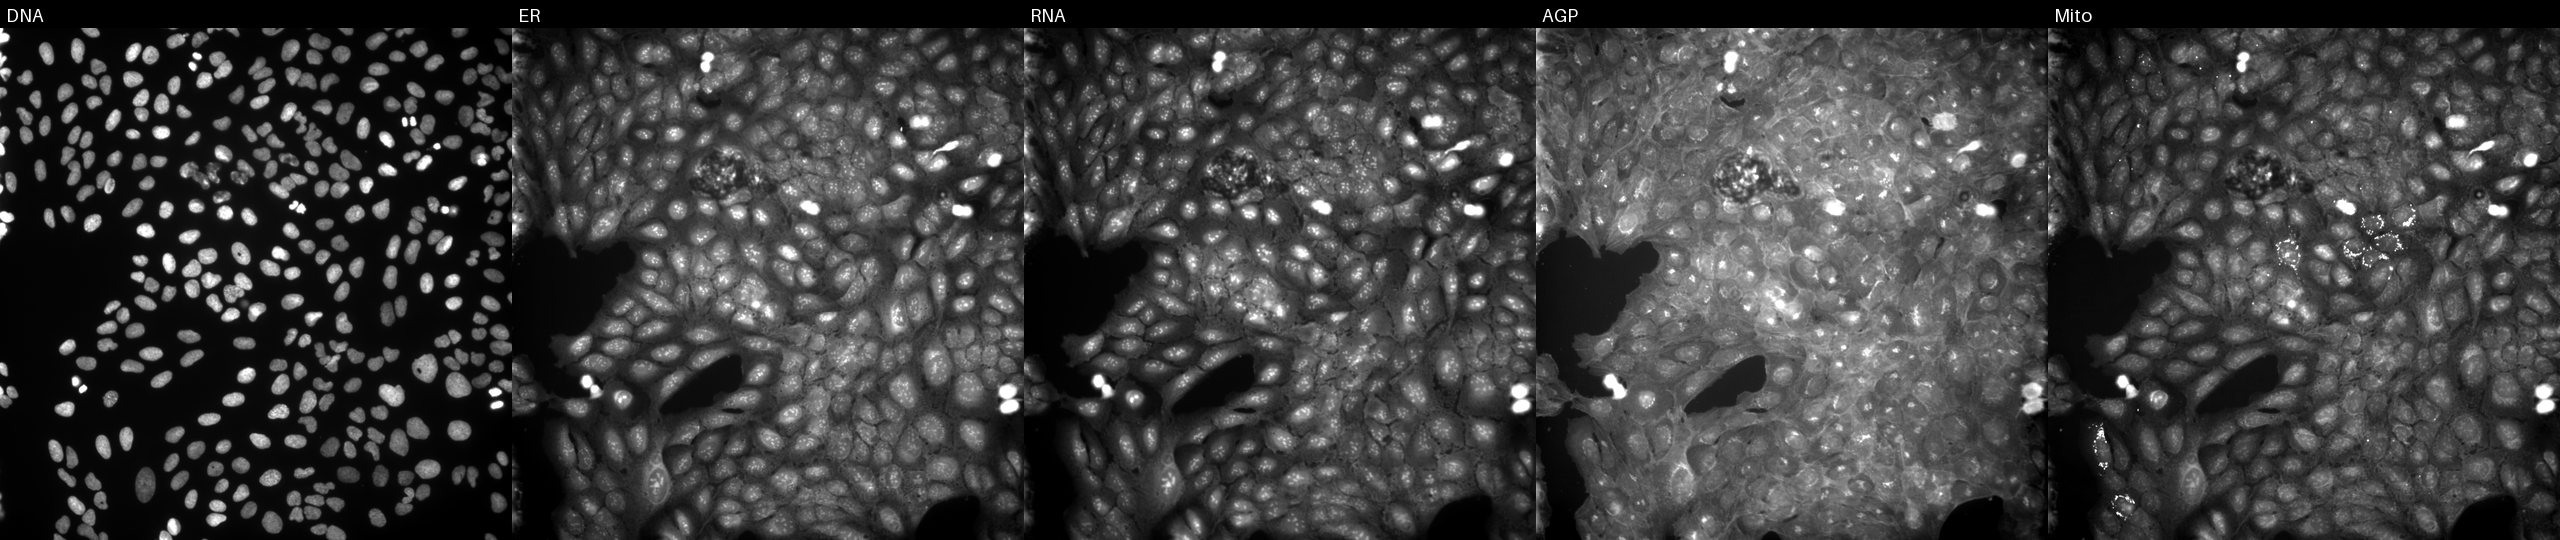
This image strip shows the five Cell Painting channels for a single field of U2OS cells treated with a small-molecule compound (InChIKey NGTLIQKVFTWNAQ-UHFFFAOYSA-N) (JUMP id JCP2022_058891). Channels (left→right): DNA (nuclei); ER (endoplasmic reticulum); RNA (nucleoli and cytoplasmic RNA); AGP (actin cytoskeleton, Golgi, and plasma membrane); Mito (mitochondria). Source 9, plate GR00003381, well K18.